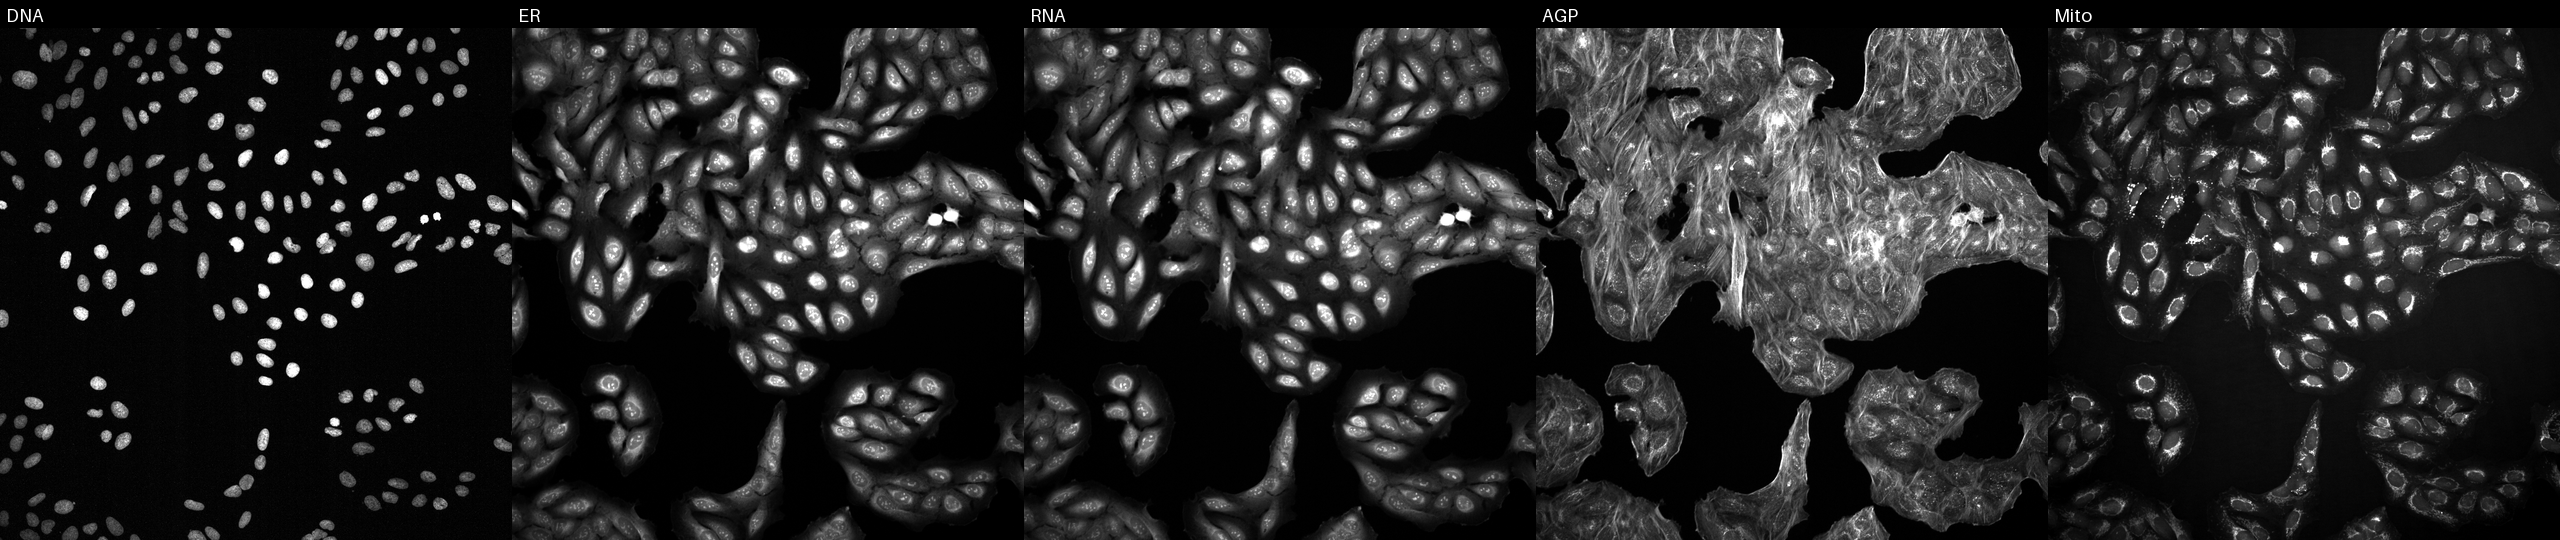
Five-channel Cell Painting image of U2OS cells with an unidentified perturbation (not annotated in JUMP metadata). From left to right: Hoechst 33342, concanavalin A, SYTO 14, phalloidin and WGA, MitoTracker. Source 2, plate 1053601756, well F22.